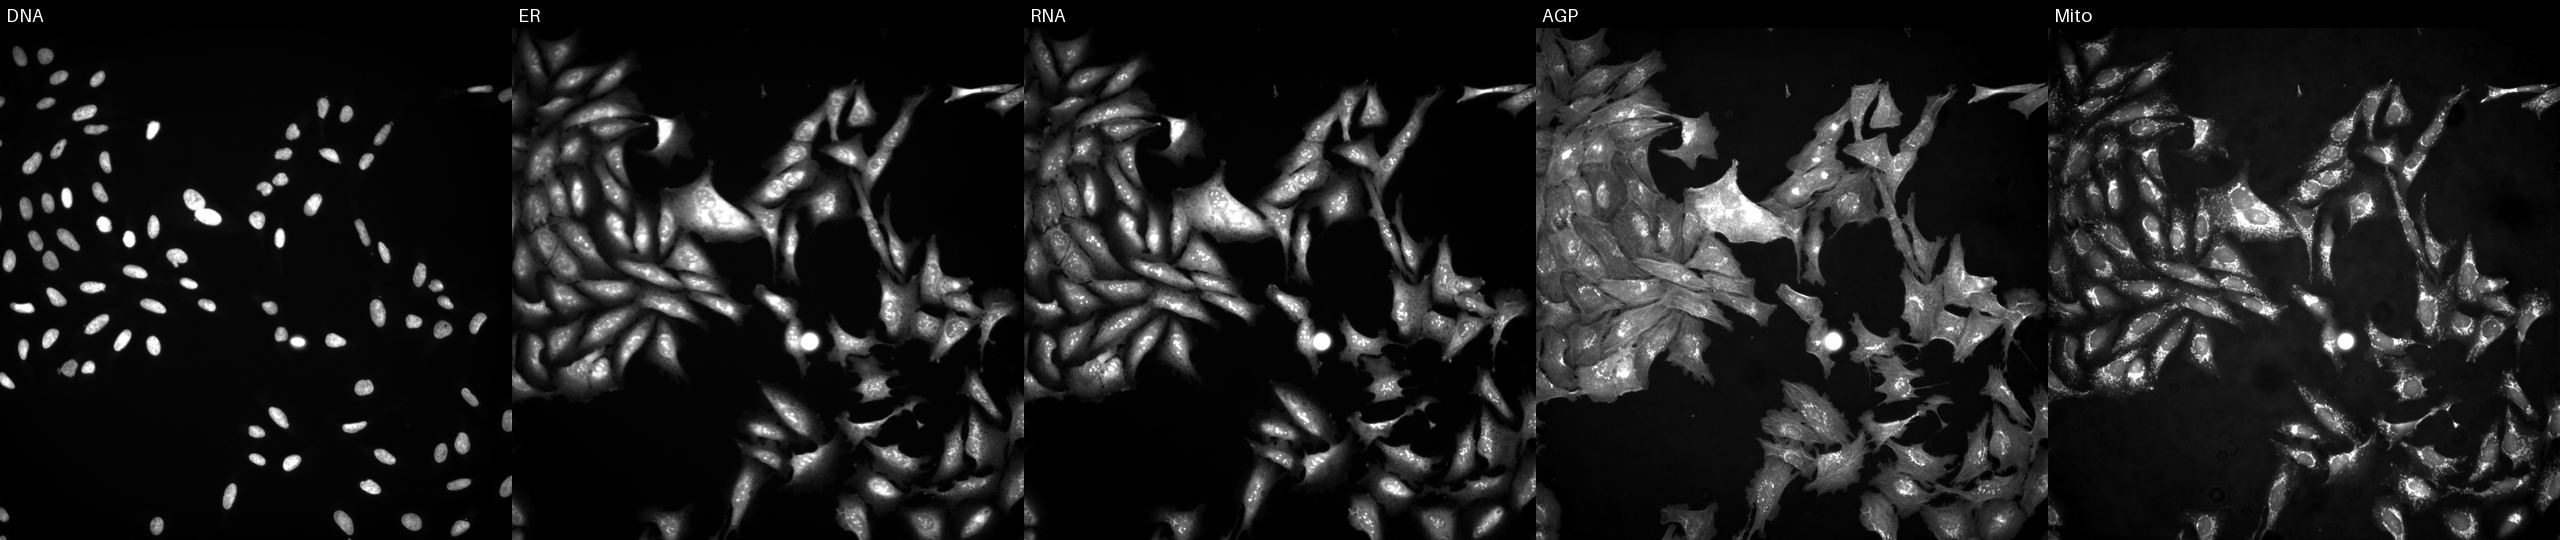
U2OS cells, Cell Painting assay, with SH3BP5L overexpressed (ORF) (JUMP id JCP2022_914182). Panels show, left to right, DNA (nuclei); ER (endoplasmic reticulum); RNA (nucleoli and cytoplasmic RNA); AGP (actin cytoskeleton, Golgi, and plasma membrane); Mito (mitochondria). Each panel is percentile-stretched 16-bit fluorescence.